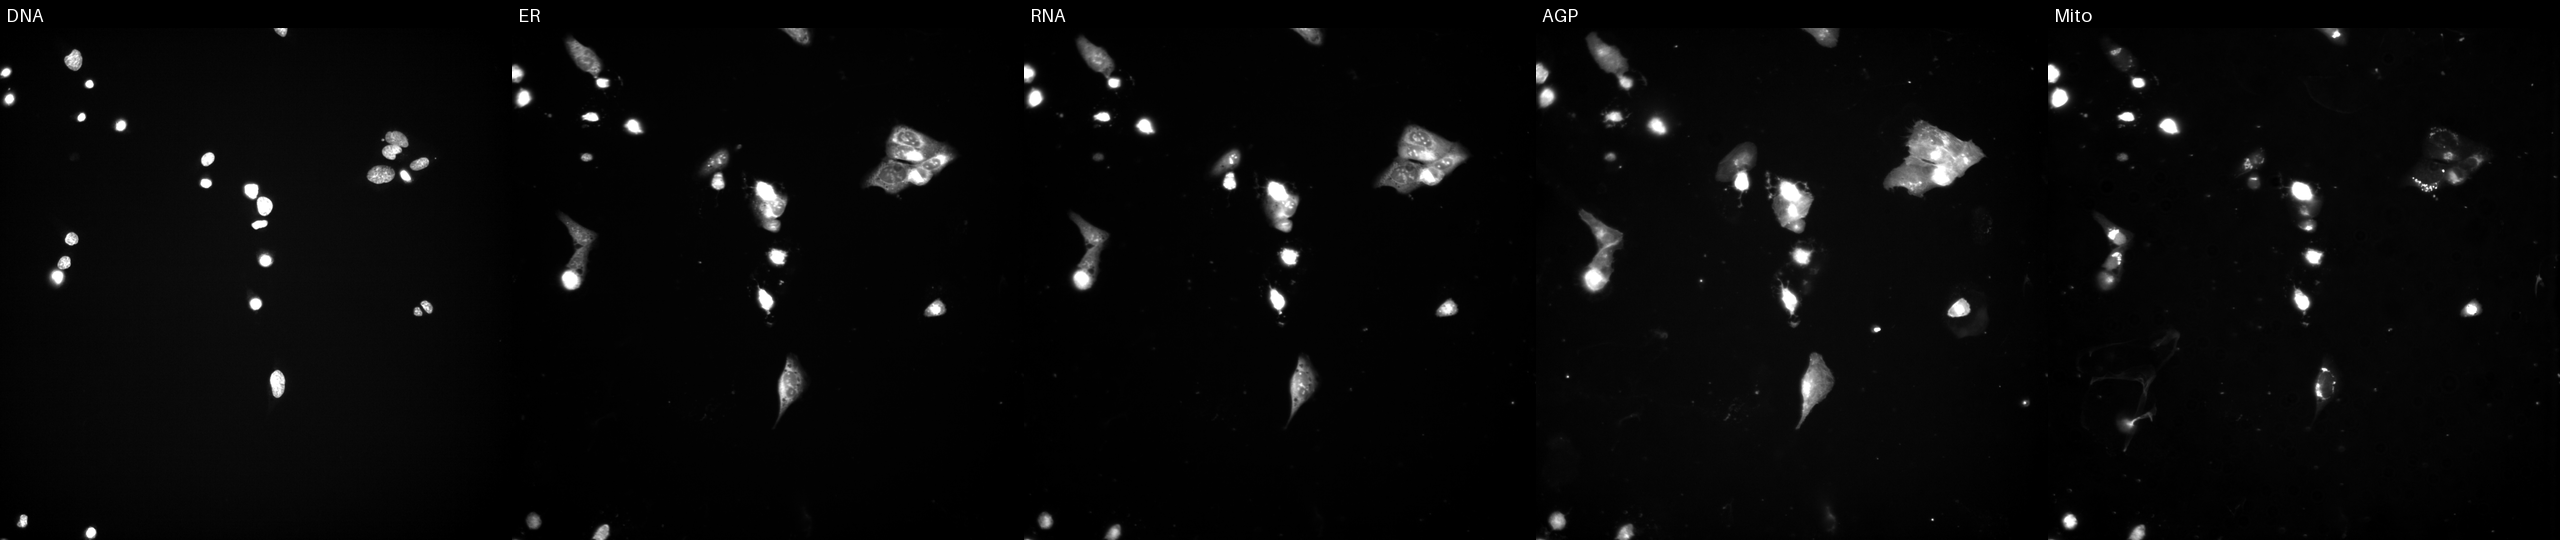
High-content fluorescence microscopy (Cell Painting). Cell line: U2OS. Perturbation: exposed to a small-molecule compound (InChIKey UTBOEBCWXGDOGI-UHFFFAOYSA-N). Panels show, left to right, DNA, ER, RNA, AGP, and Mito. Source 3, plate JCPQC052, well J02.